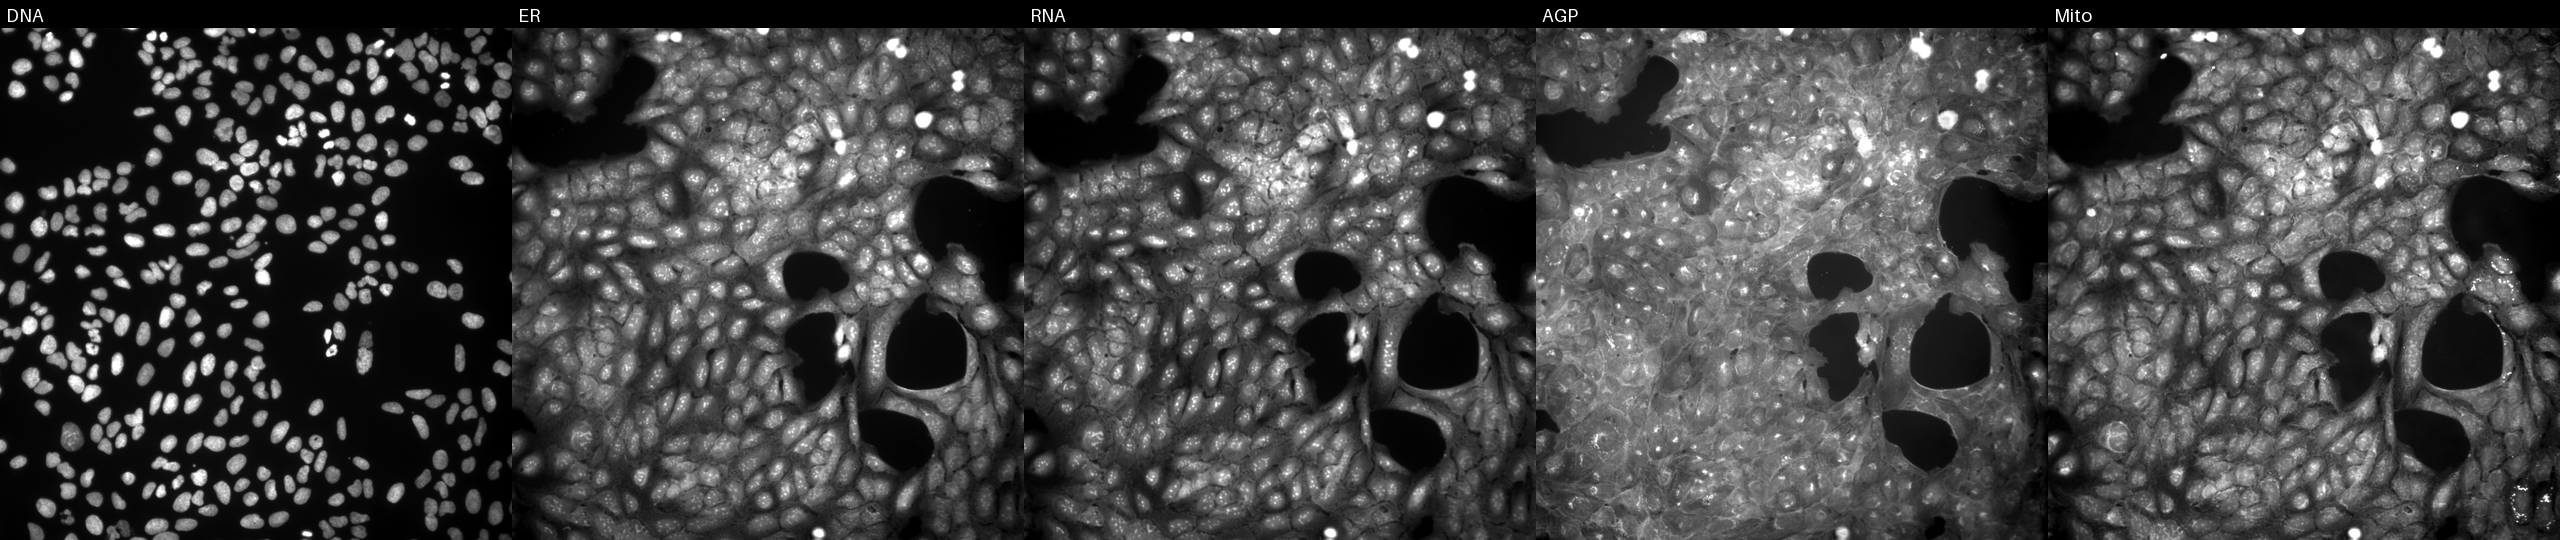
JUMP Cell Painting — COMPOUND plate. U2OS cells perturbed with a small-molecule compound (JUMP id JCP2022_085489). The five panels, left to right, show DNA (nuclei); ER (endoplasmic reticulum); RNA (nucleoli and cytoplasmic RNA); AGP (actin cytoskeleton, Golgi, and plasma membrane); Mito (mitochondria). Source 9, plate GR00003381, well B33.